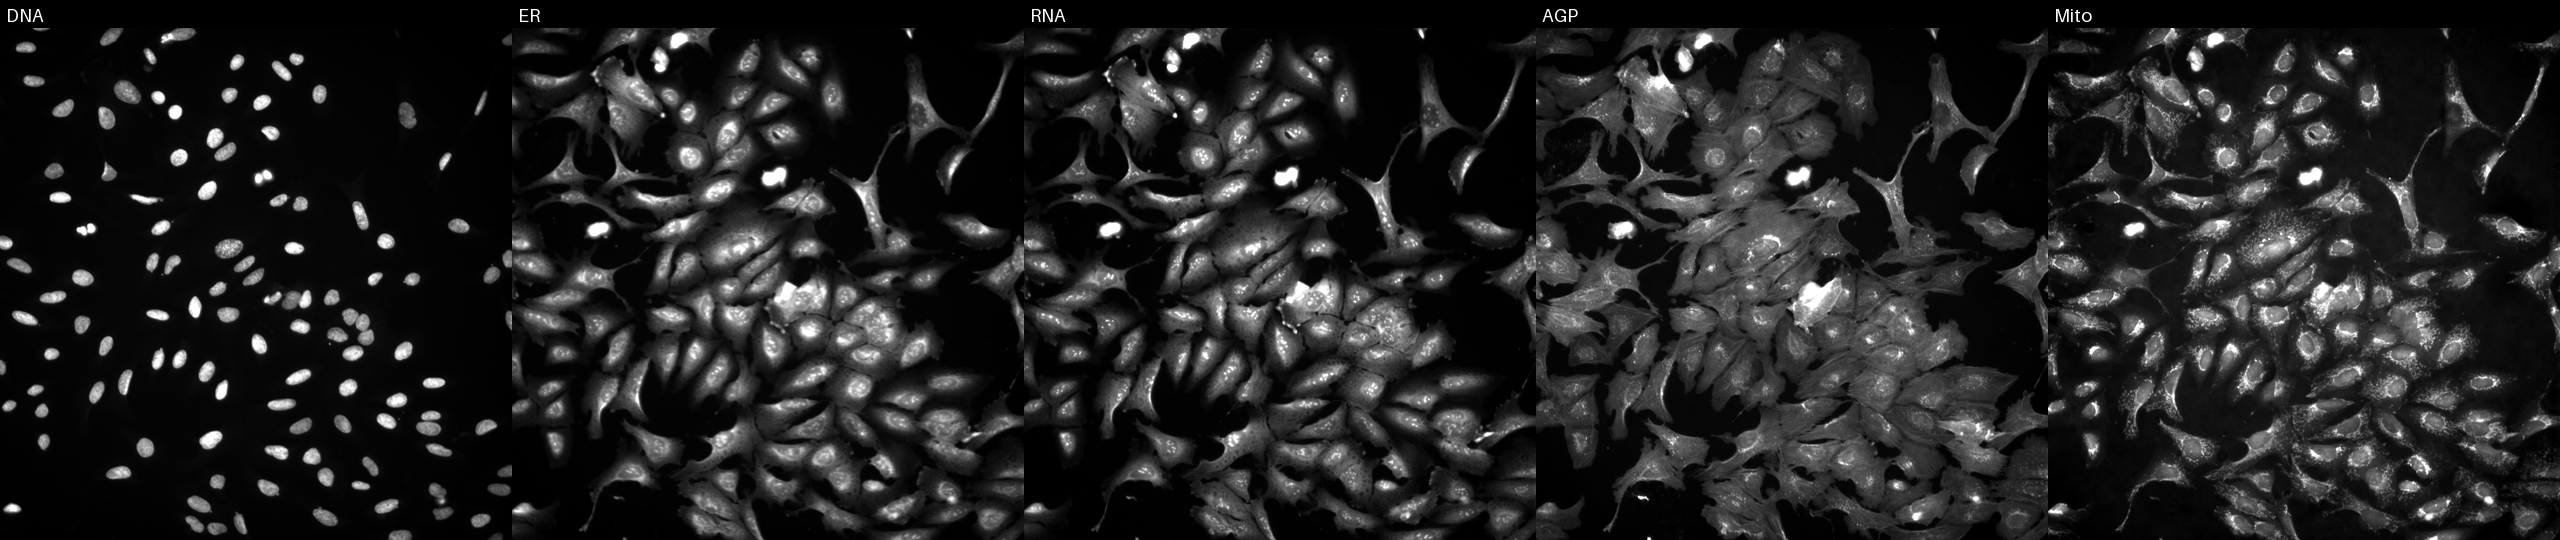
High-content fluorescence microscopy (Cell Painting). Cell line: U2OS. Perturbation: transduced with an ORF construct for CD2 (JUMP id JCP2022_913601). Panels show, left to right, DNA (nuclei); ER (endoplasmic reticulum); RNA (nucleoli and cytoplasmic RNA); AGP (actin cytoskeleton, Golgi, and plasma membrane); Mito (mitochondria). Source 4, plate BR00123945, well A11.